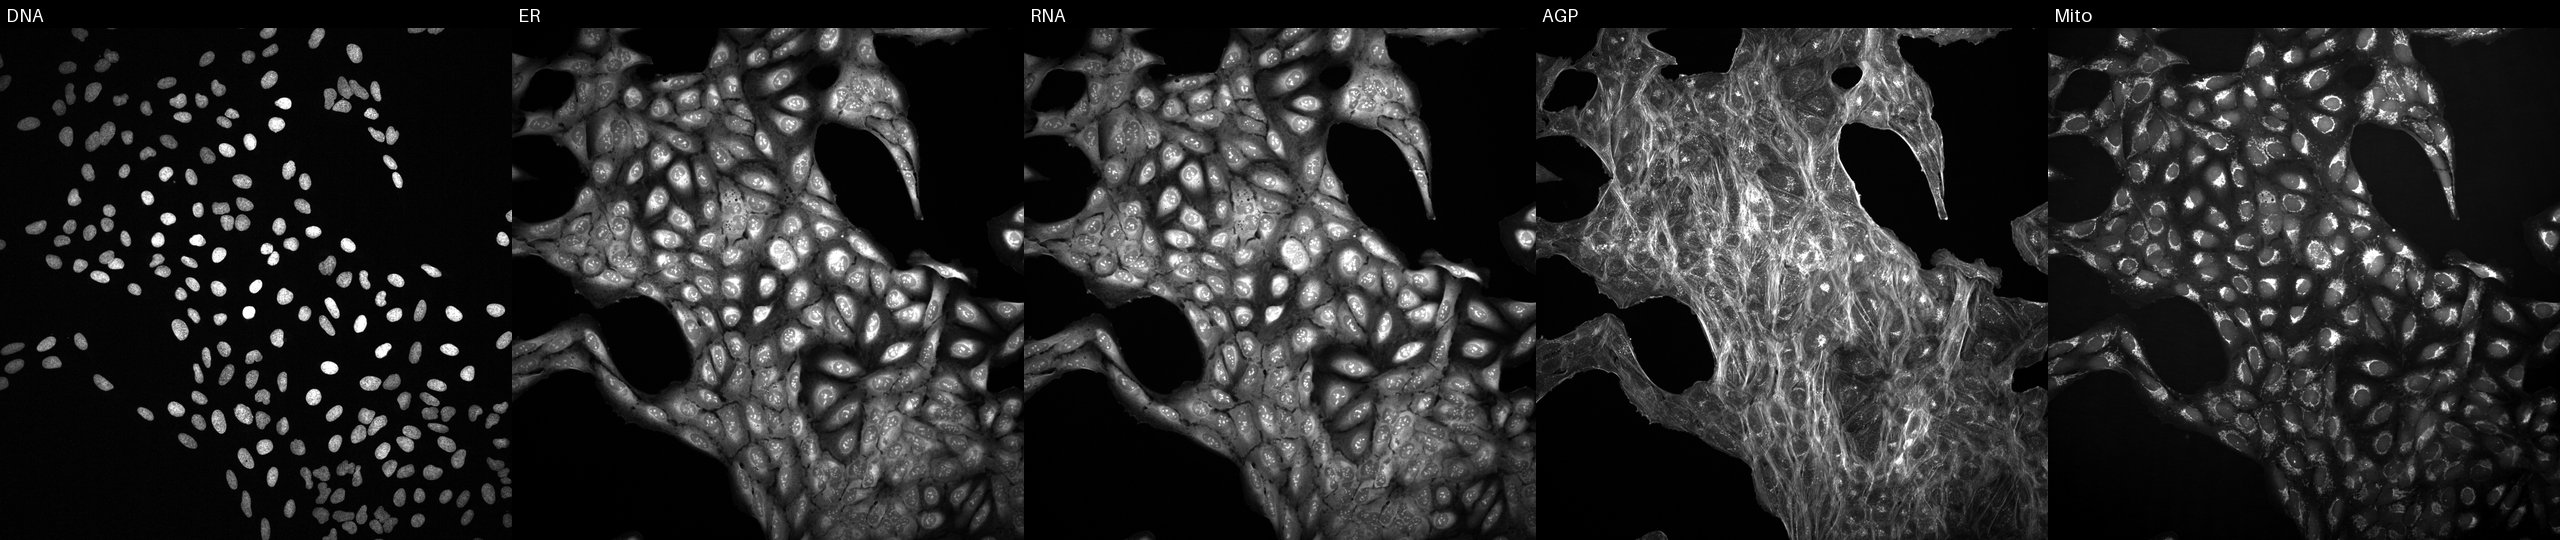
Five-channel Cell Painting image of U2OS cells treated with DMSO vehicle only (negative control) (JUMP id JCP2022_033924). Panels show, left to right, DNA (nuclei); ER (endoplasmic reticulum); RNA (nucleoli and cytoplasmic RNA); AGP (actin cytoskeleton, Golgi, and plasma membrane); Mito (mitochondria).